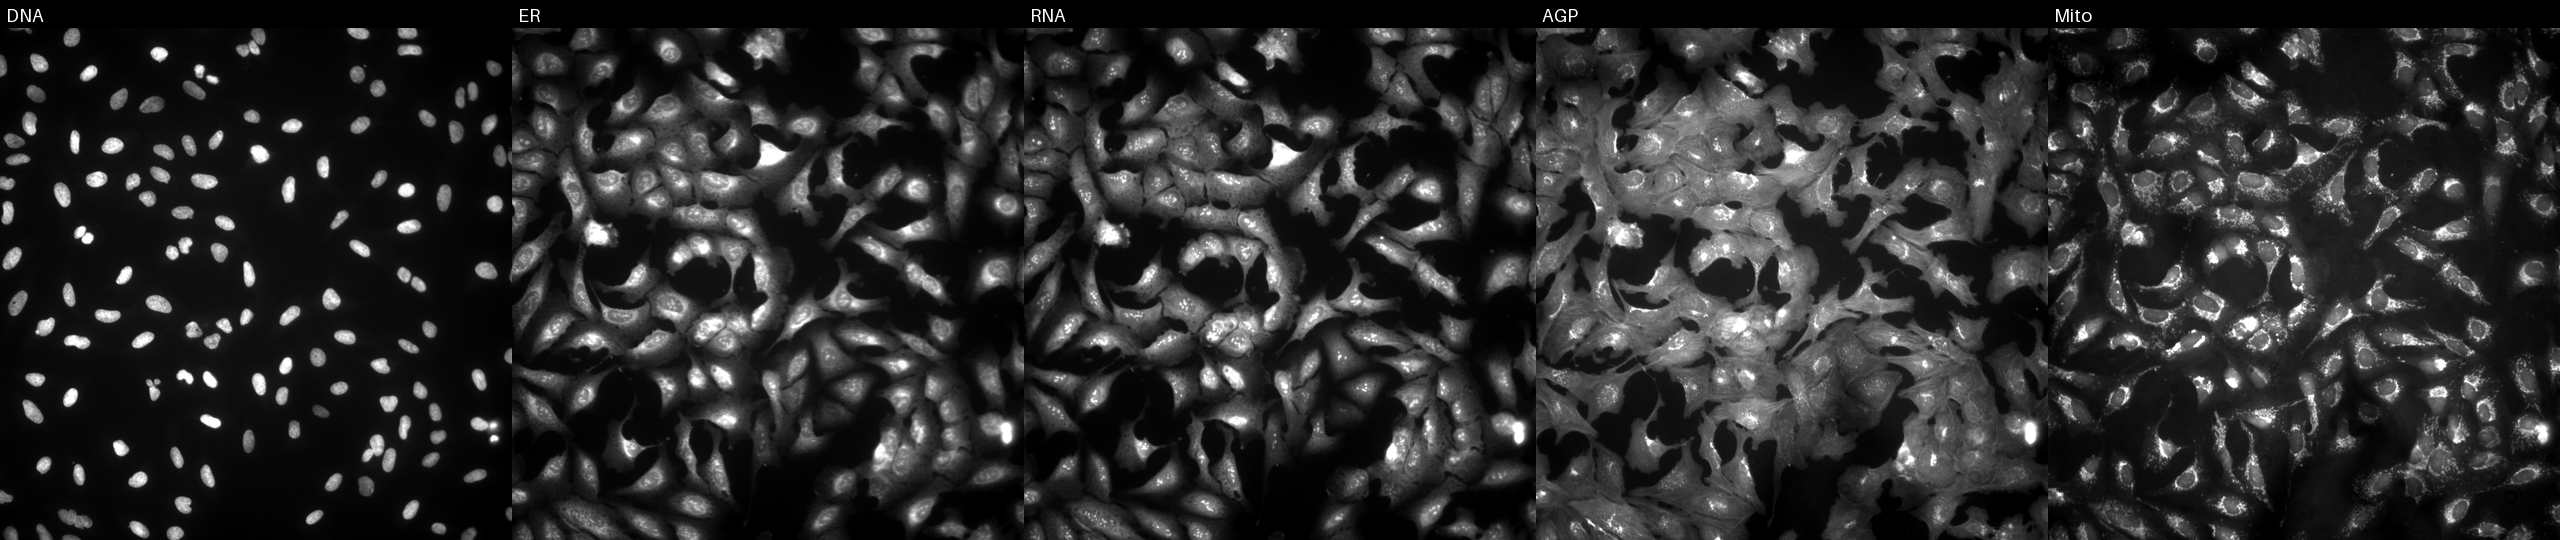
This image strip shows the five Cell Painting channels for a single field of U2OS cells transduced with an ORF construct for ERO1A. Panels show, left to right, DNA, ER, RNA, AGP, and Mito. Source 4, plate BR00123506, well E23.